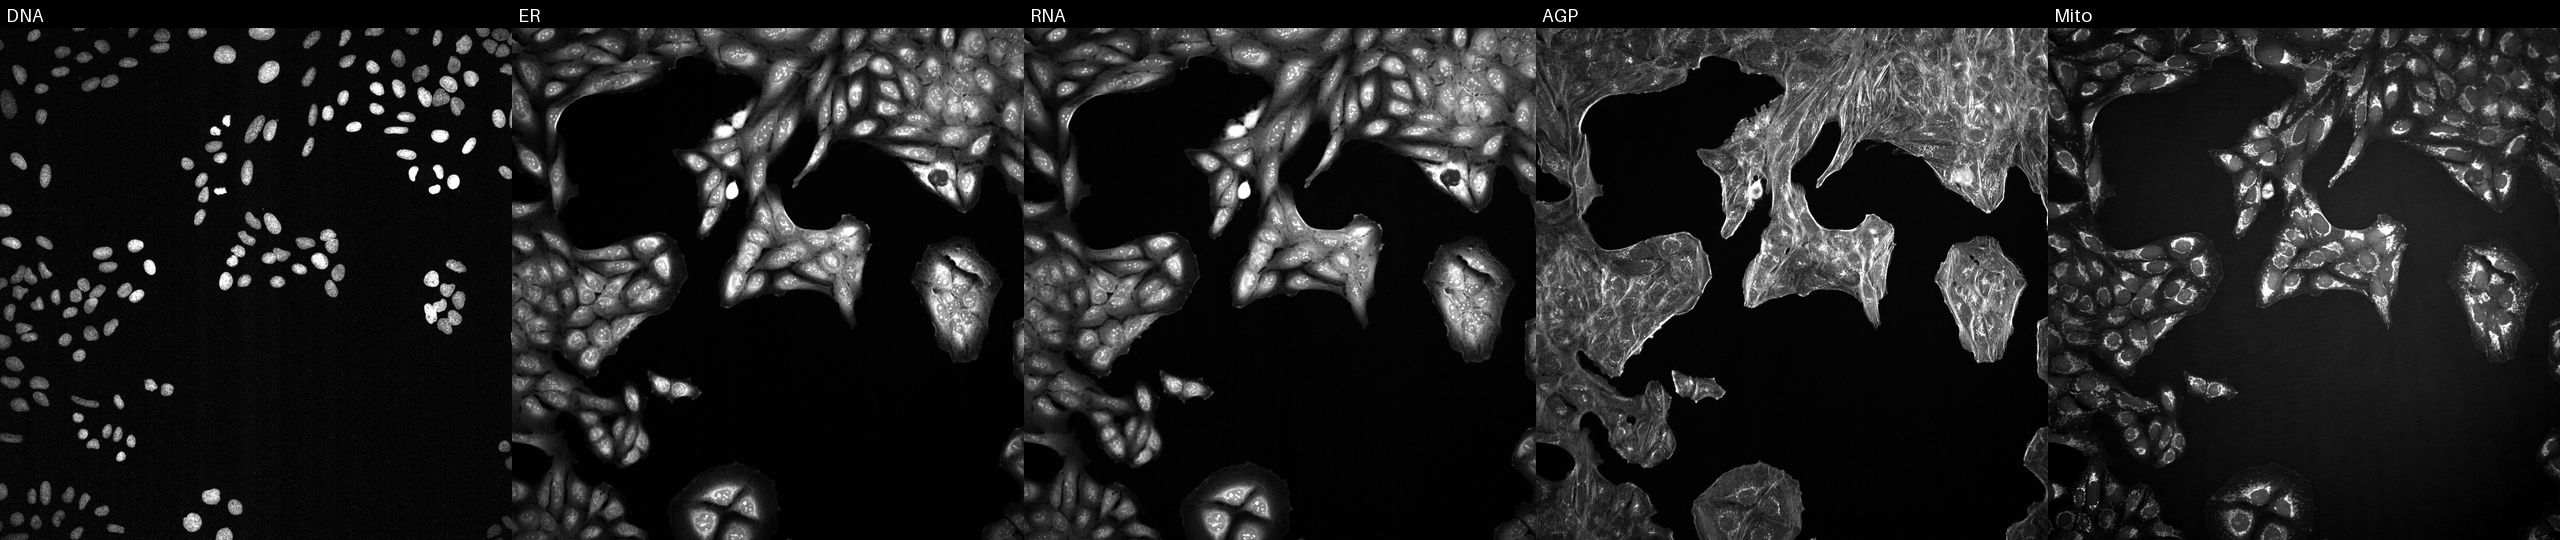
JUMP Cell Painting — TARGET2 plate. U2OS cells exposed to a small-molecule compound. From left to right: DNA (nuclei); ER (endoplasmic reticulum); RNA (nucleoli and cytoplasmic RNA); AGP (actin cytoskeleton, Golgi, and plasma membrane); Mito (mitochondria).